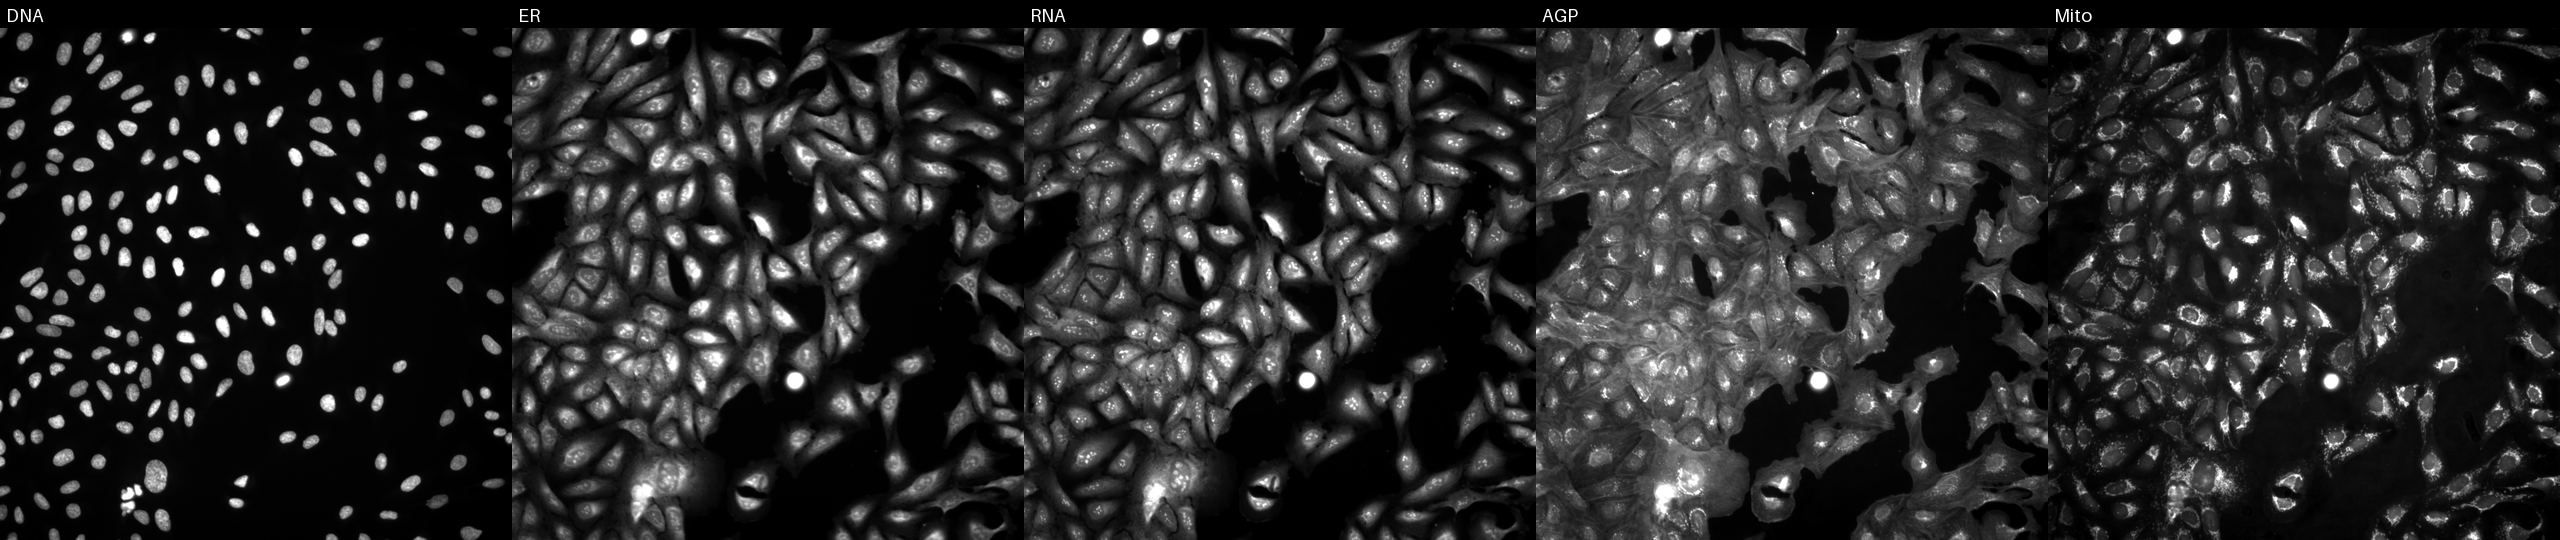
High-content fluorescence microscopy (Cell Painting). Cell line: U2OS. Perturbation: untreated (empty-well control). The five panels, left to right, show Hoechst 33342, concanavalin A, SYTO 14, phalloidin and WGA, MitoTracker.